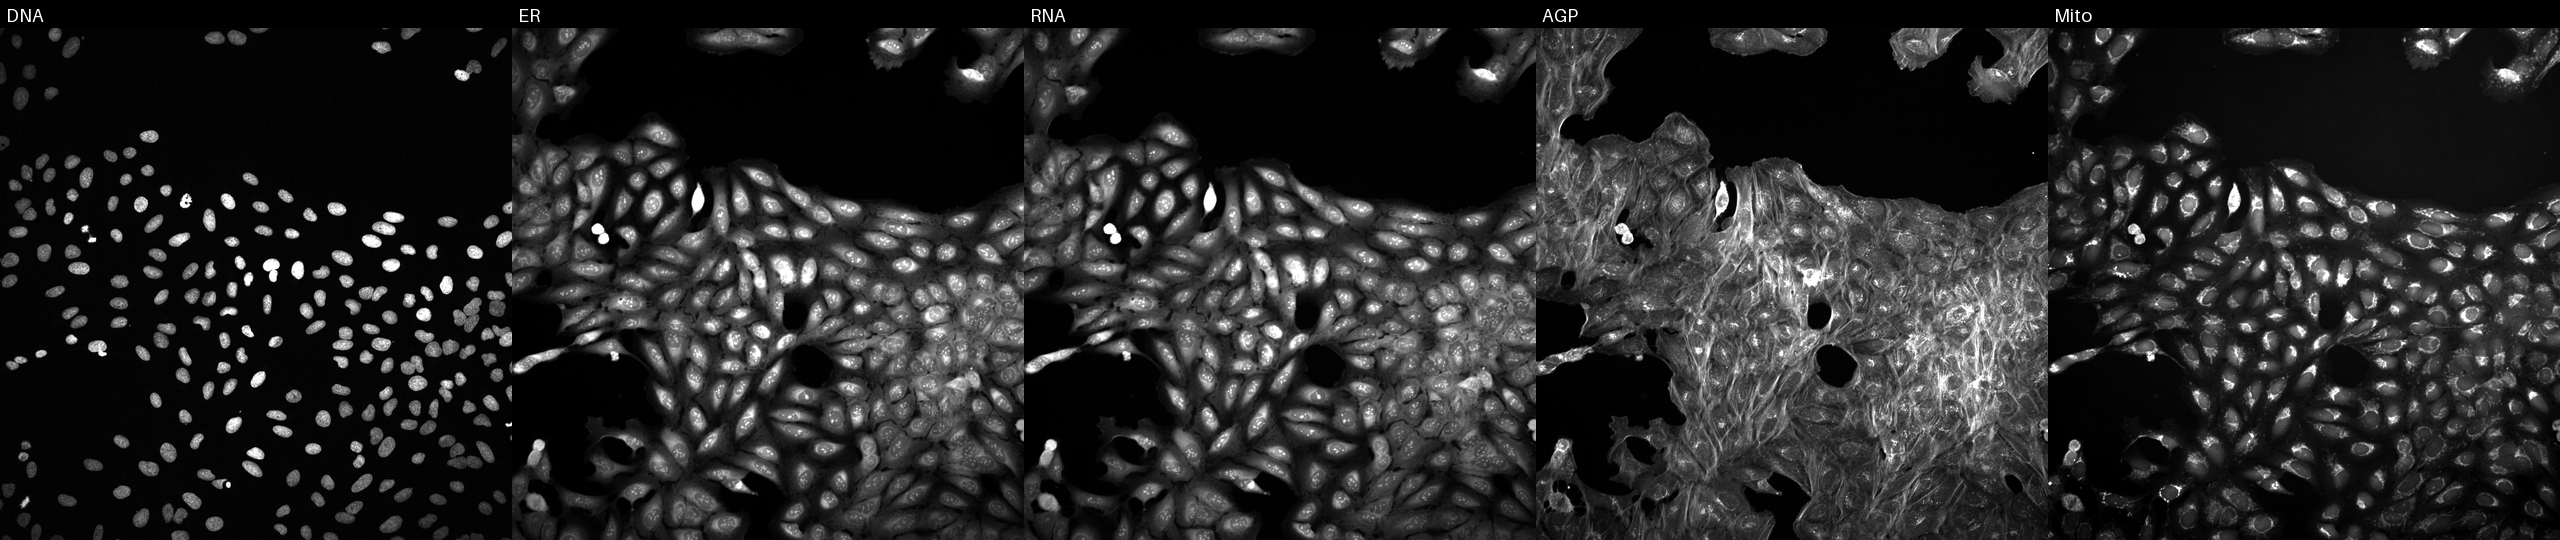
Five-channel Cell Painting image of U2OS cells treated with a small-molecule compound (InChIKey NYNZQNWKBKUAII-UHFFFAOYSA-N) (JUMP id JCP2022_062184). Channels (left→right): Hoechst 33342, concanavalin A, SYTO 14, phalloidin and WGA, MitoTracker. Source 2, plate 1053597936, well O21.